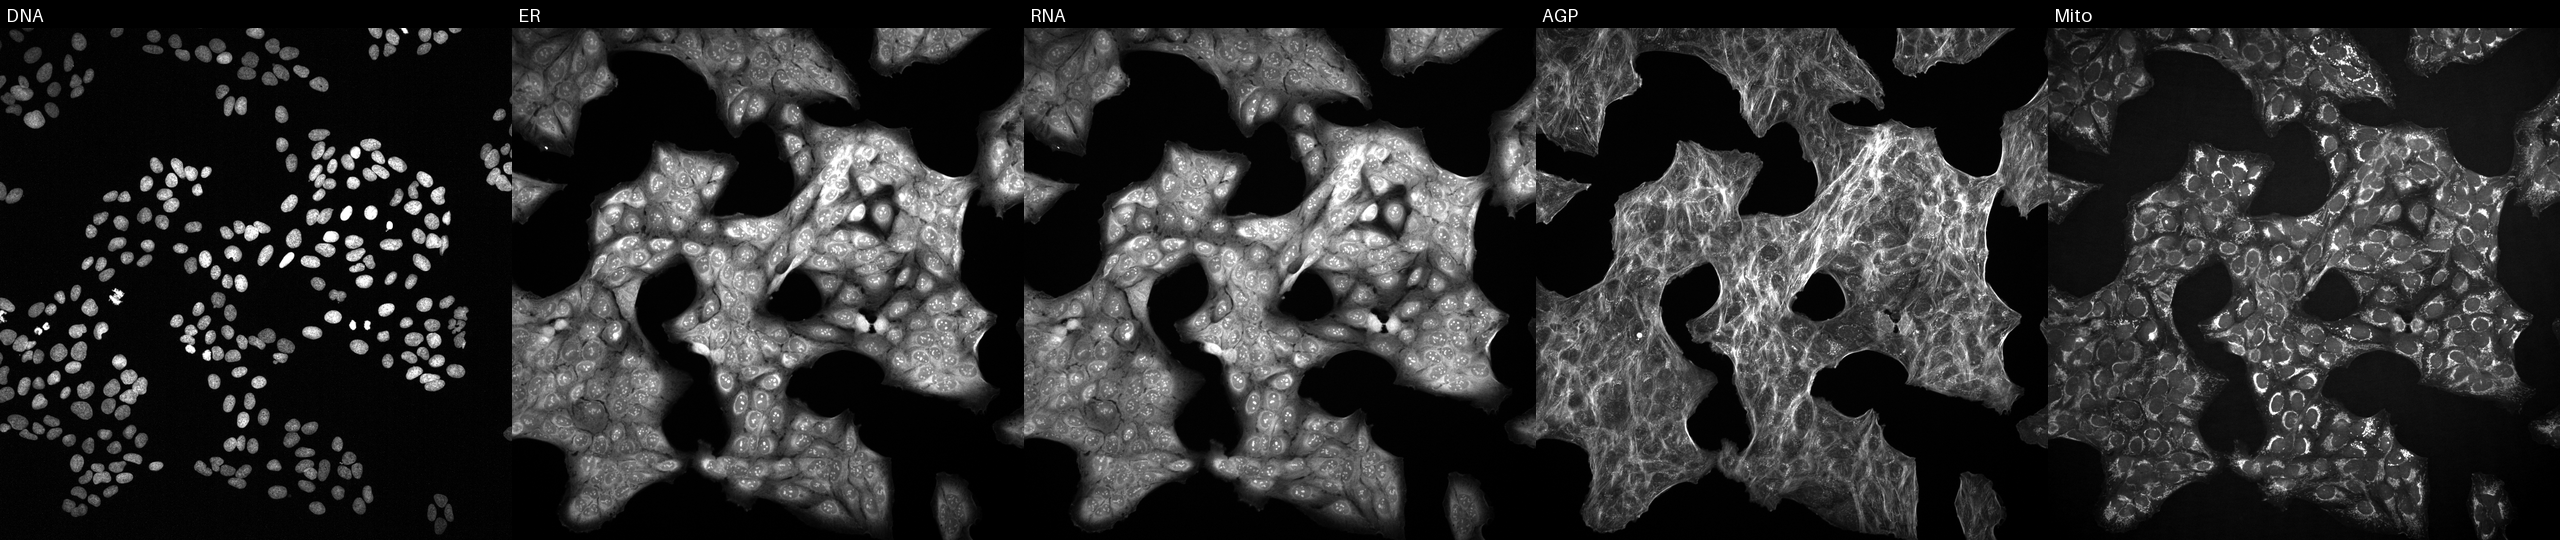
This image strip shows the five Cell Painting channels for a single field of U2OS cells exposed to the positive-control compound LY2109761 (JUMP id JCP2022_035095). Channels (left→right): DNA, ER, RNA, AGP, and Mito.